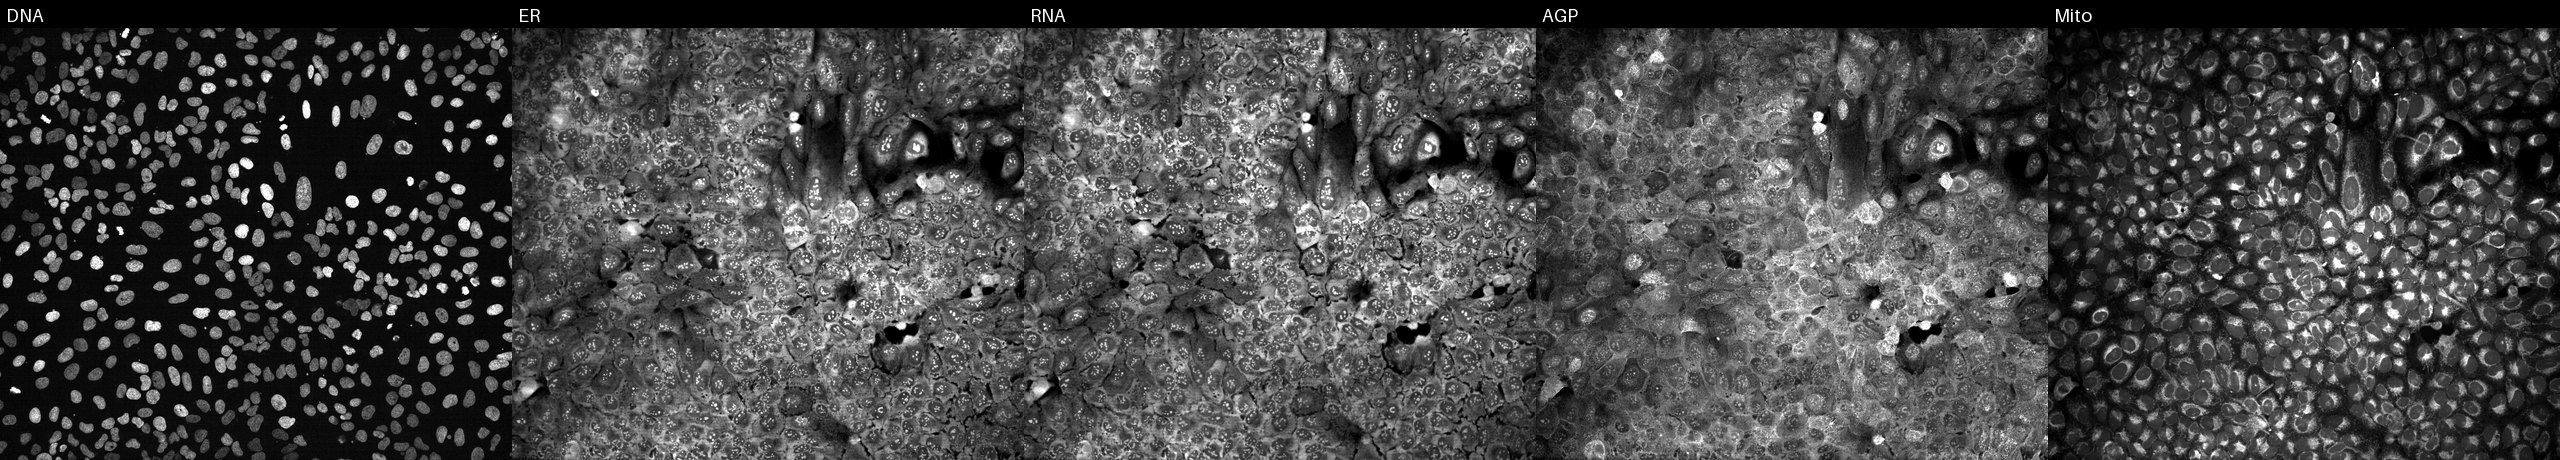
High-content fluorescence microscopy (Cell Painting). Cell line: U2OS. Perturbation: with SLC30A4 knocked out by CRISPR (JUMP id JCP2022_806498). The five panels, left to right, show DNA (nuclei); ER (endoplasmic reticulum); RNA (nucleoli and cytoplasmic RNA); AGP (actin cytoskeleton, Golgi, and plasma membrane); Mito (mitochondria). Source 13, plate CP-CC9-R4-04, well N16.